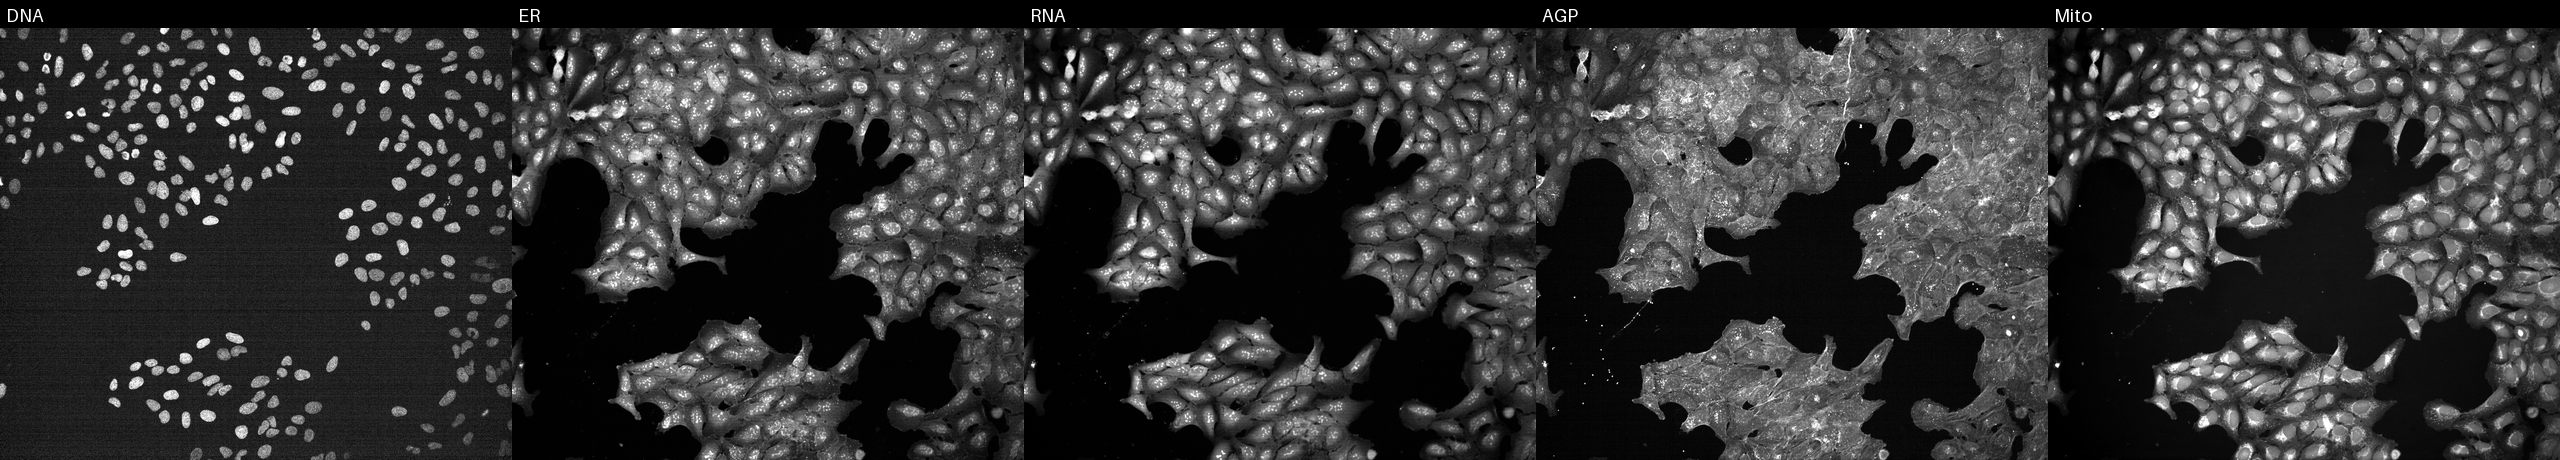
Five-channel Cell Painting image of U2OS cells treated with a small-molecule compound (InChIKey PHLBKPHSAVXXEF-UHFFFAOYSA-N) (JUMP id JCP2022_068606). Panels show, left to right, DNA (nuclei); ER (endoplasmic reticulum); RNA (nucleoli and cytoplasmic RNA); AGP (actin cytoskeleton, Golgi, and plasma membrane); Mito (mitochondria).